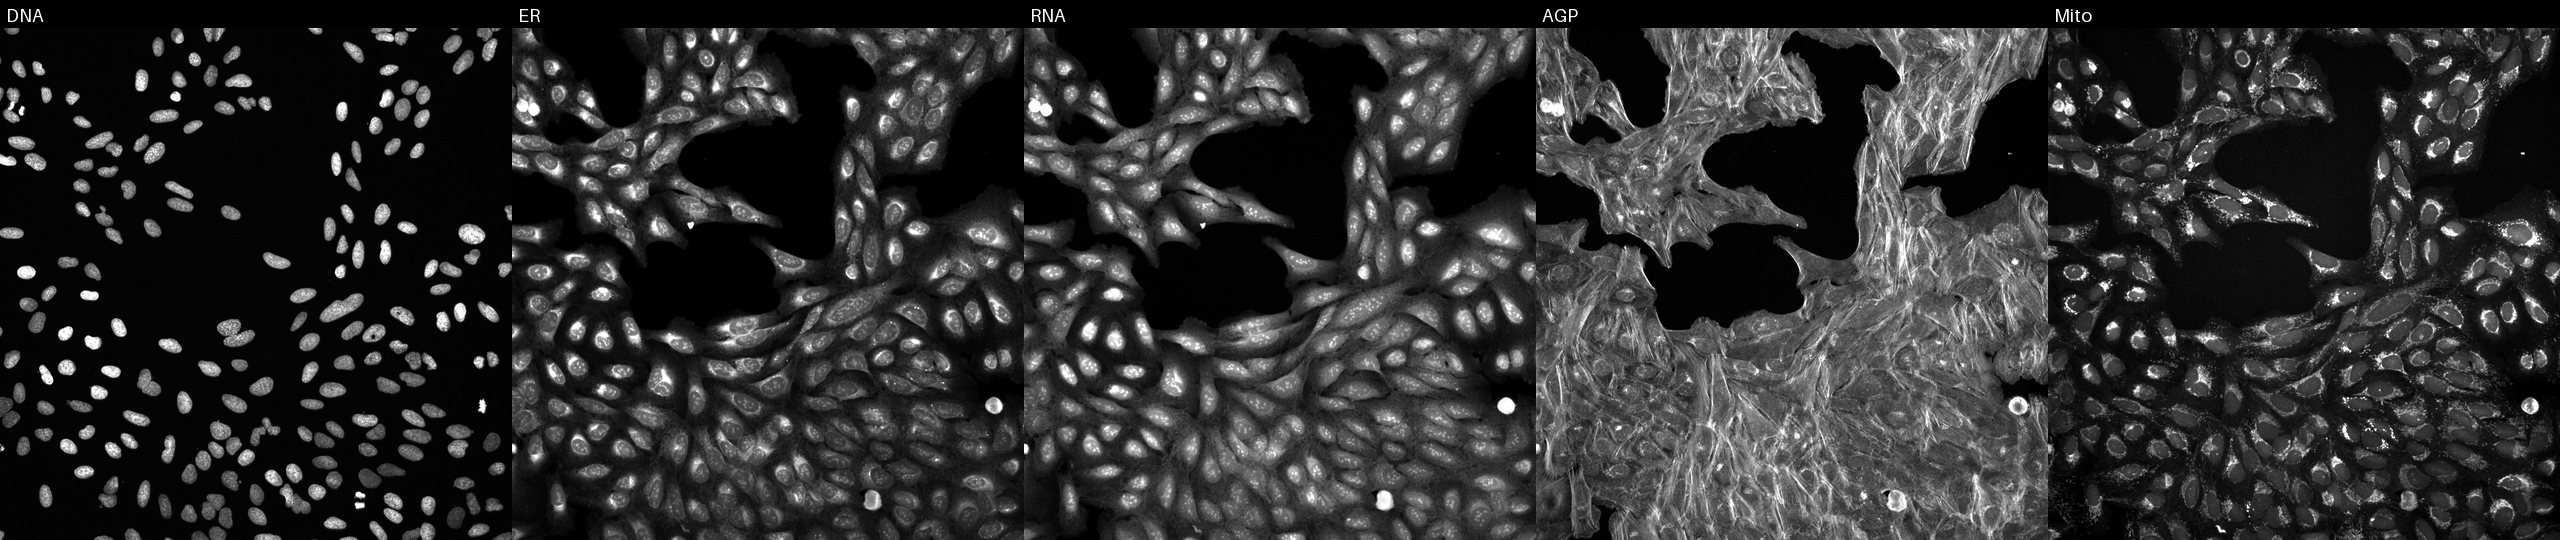
Five-channel Cell Painting image of U2OS cells treated with a small-molecule compound. Channels (left→right): DNA (nuclei); ER (endoplasmic reticulum); RNA (nucleoli and cytoplasmic RNA); AGP (actin cytoskeleton, Golgi, and plasma membrane); Mito (mitochondria).